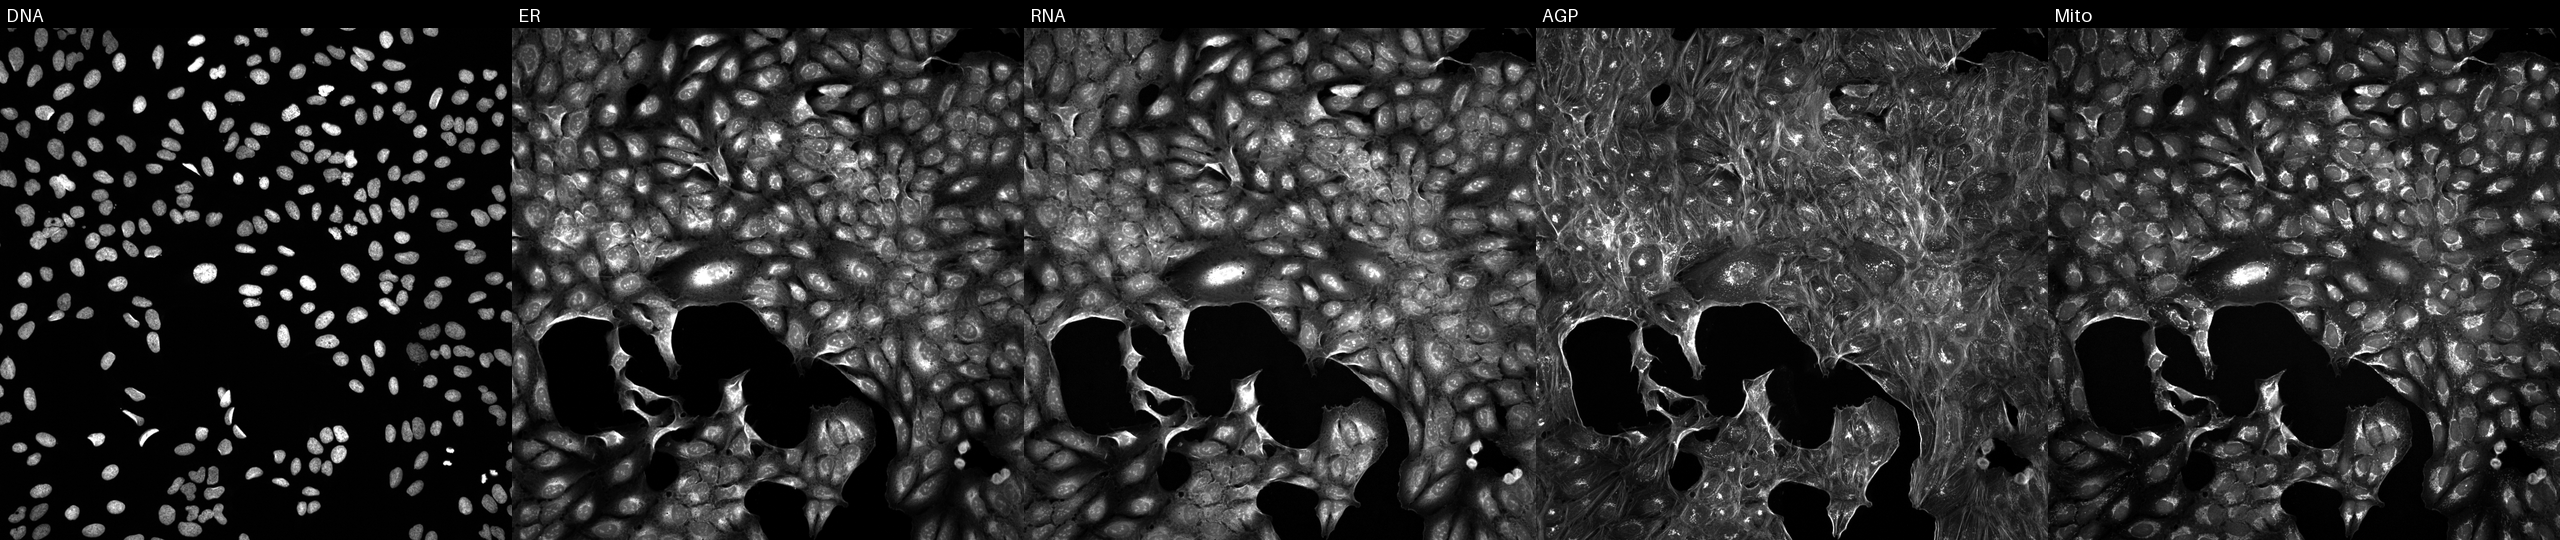
JUMP Cell Painting — TARGET2 plate. U2OS cells treated with a small-molecule compound [SMILES: N=c1[nH]c(=S)c2[nH]cnc2[nH]1] (JUMP id JCP2022_102083). From left to right: DNA (nuclei); ER (endoplasmic reticulum); RNA (nucleoli and cytoplasmic RNA); AGP (actin cytoskeleton, Golgi, and plasma membrane); Mito (mitochondria).